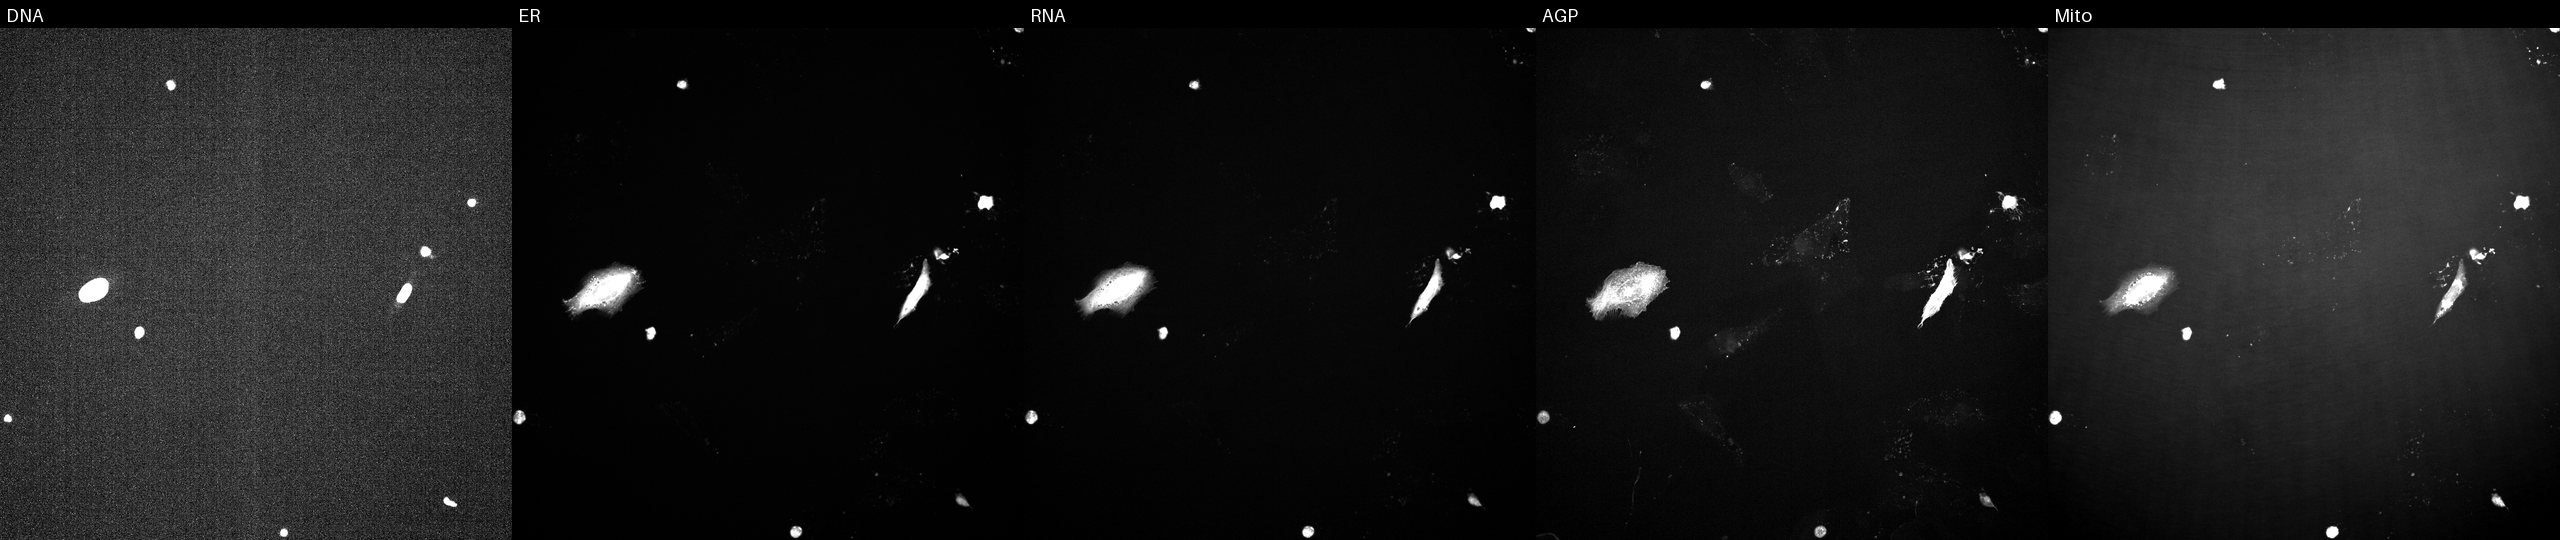
From left to right: DNA, ER, RNA, AGP, and Mito. U2OS osteosarcoma cells perturbed with a small-molecule compound (InChIKey XUZQTIZWMHMWOC-UHFFFAOYSA-N) (JUMP id JCP2022_106219). Cell Painting assay, JUMP-CP dataset.